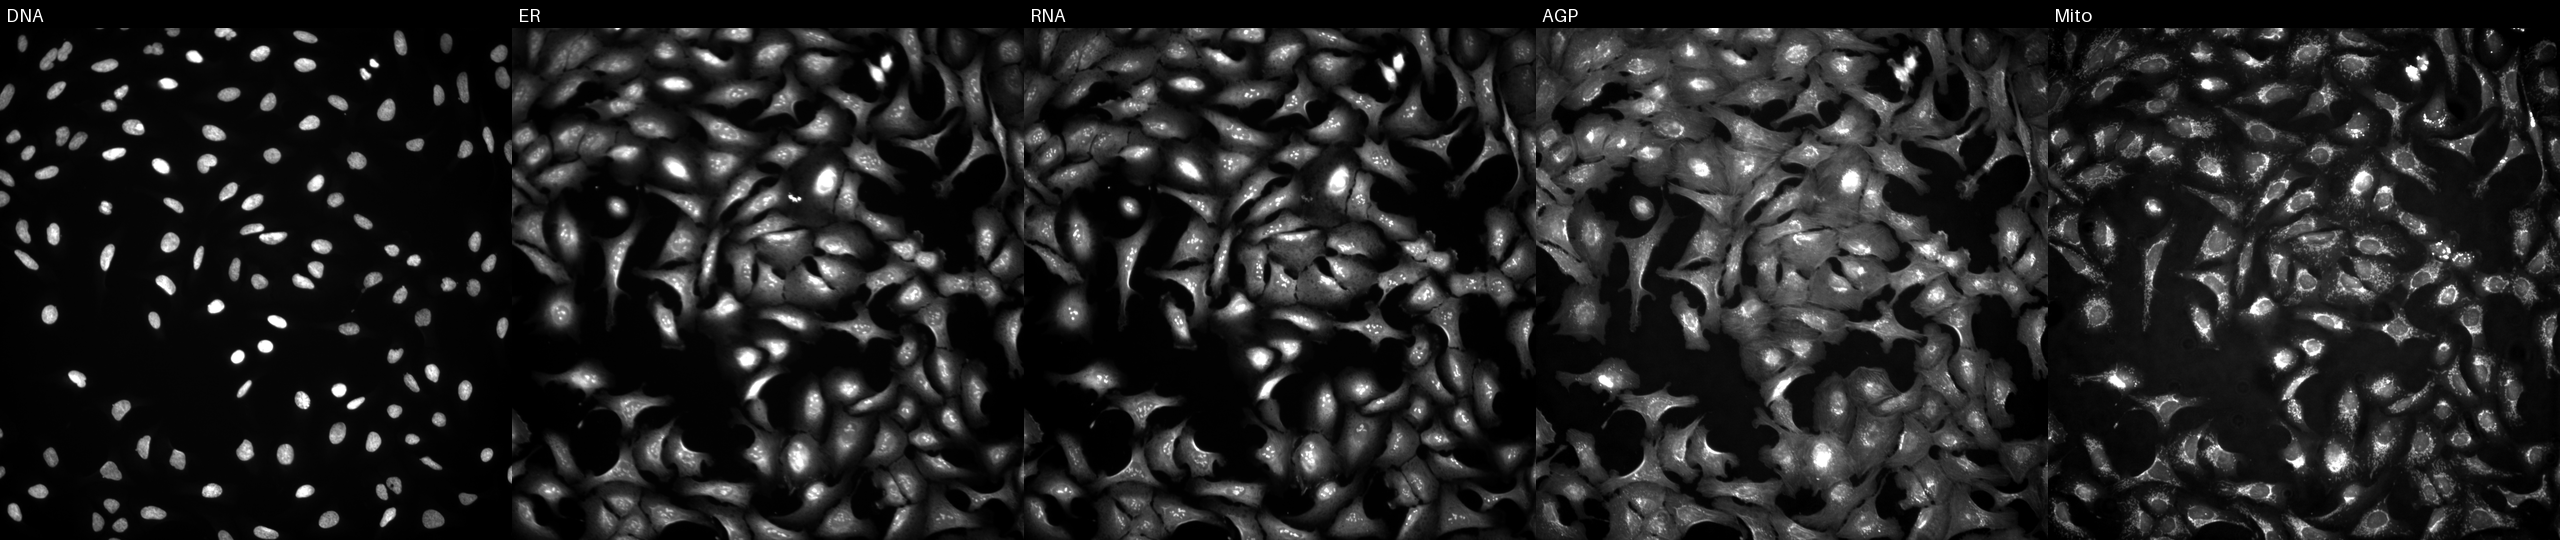
This image strip shows the five Cell Painting channels for a single field of U2OS cells overexpressing IFIT3 via ORF transduction (JUMP id JCP2022_906017). From left to right: DNA (nuclei); ER (endoplasmic reticulum); RNA (nucleoli and cytoplasmic RNA); AGP (actin cytoskeleton, Golgi, and plasma membrane); Mito (mitochondria).